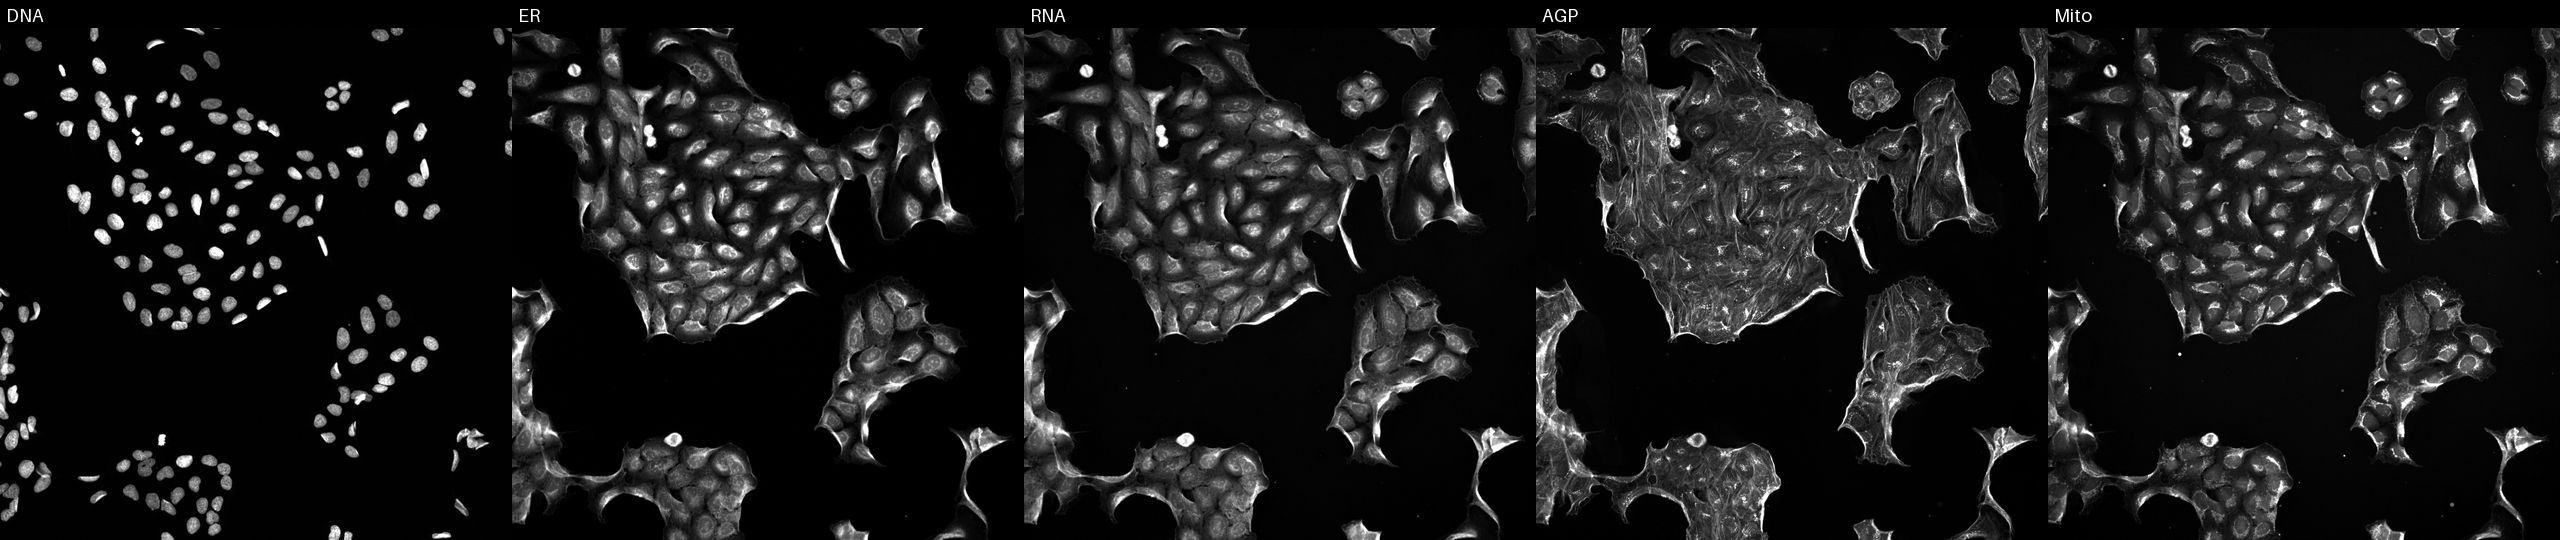
High-content fluorescence microscopy (Cell Painting). Cell line: U2OS. Perturbation: perturbed with a small-molecule compound [SMILES: O=C(NCCCN1CCC2(CC1)OCc1ccccc12)C1CCCN1Cc1ccccc1]. From left to right: DNA (nuclei); ER (endoplasmic reticulum); RNA (nucleoli and cytoplasmic RNA); AGP (actin cytoskeleton, Golgi, and plasma membrane); Mito (mitochondria).